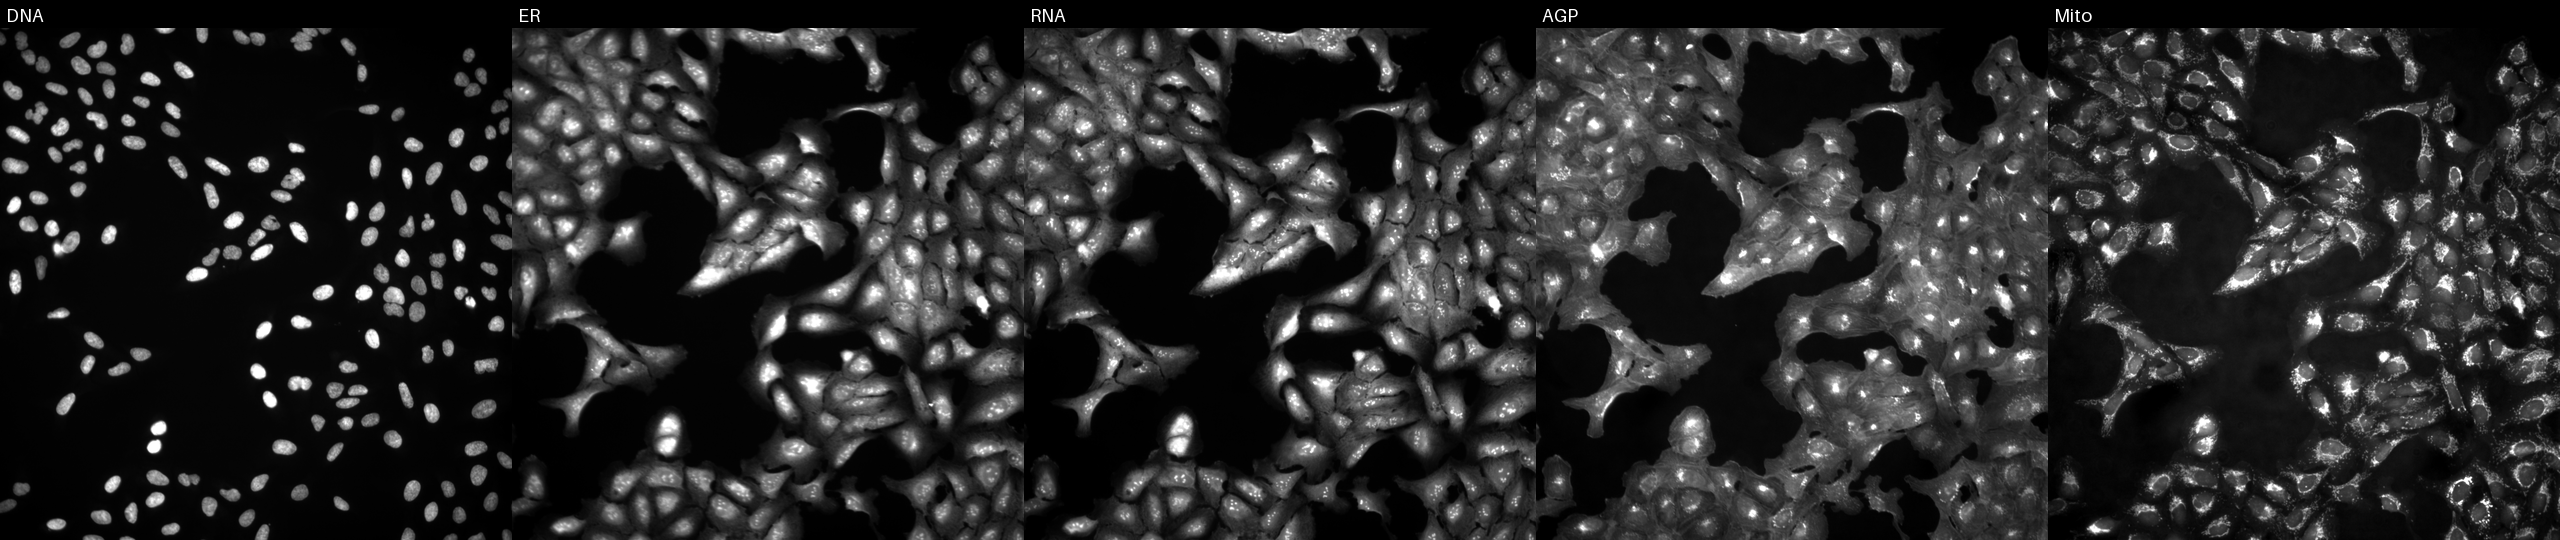
Channels (left→right): DNA, ER, RNA, AGP, and Mito. U2OS osteosarcoma cells untreated (empty-well control). Cell Painting assay, JUMP-CP dataset. Source 4, plate BR00123946, well E02.